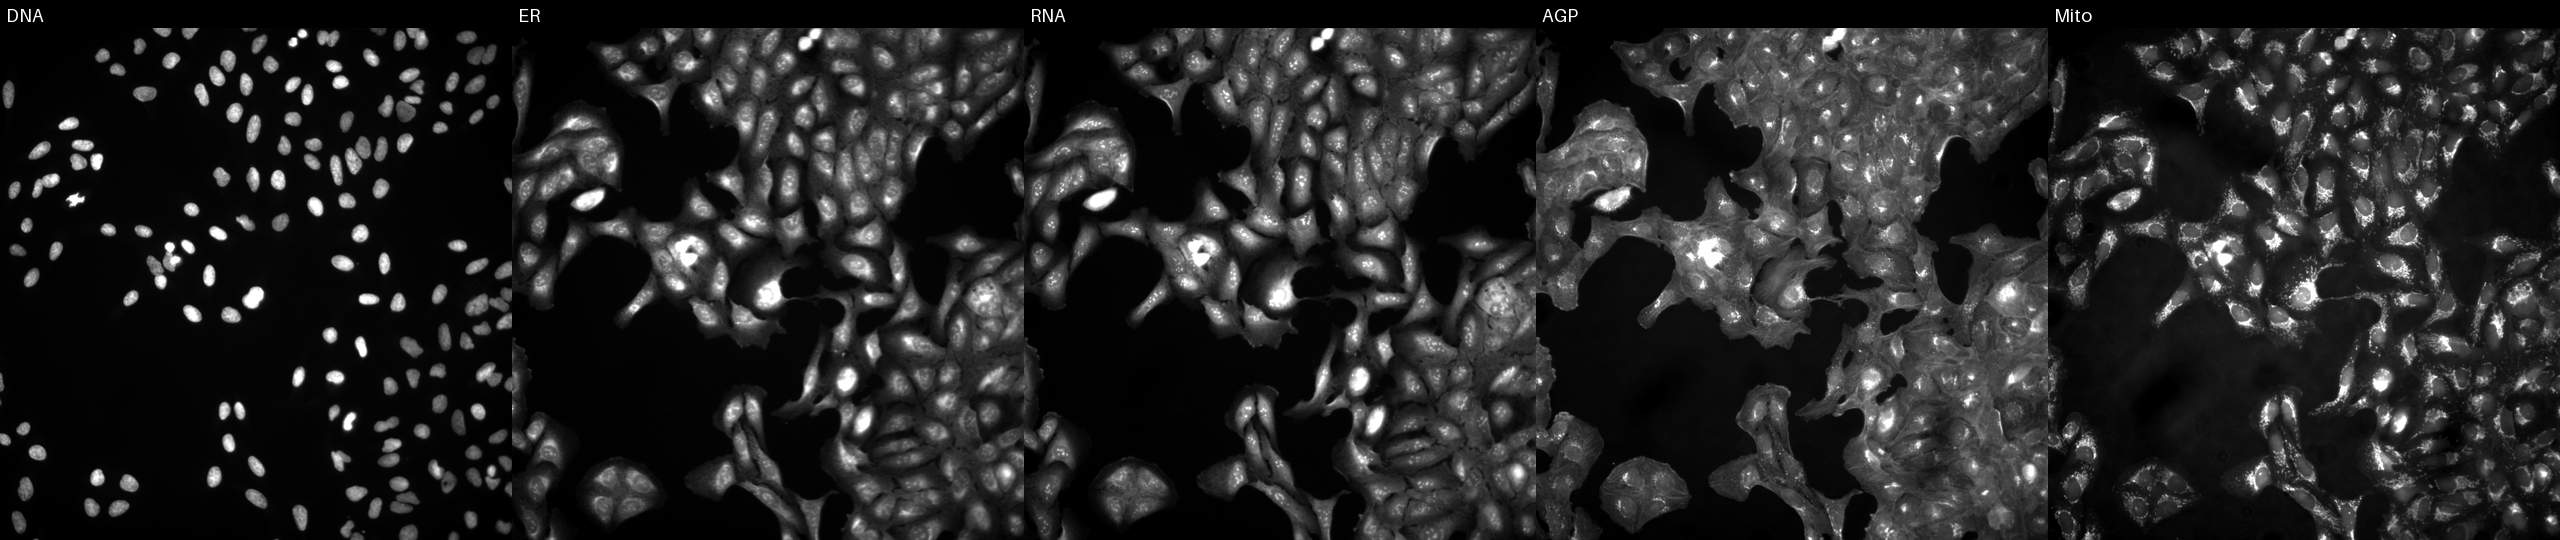
Channels (left→right): DNA (nuclei); ER (endoplasmic reticulum); RNA (nucleoli and cytoplasmic RNA); AGP (actin cytoskeleton, Golgi, and plasma membrane); Mito (mitochondria). U2OS osteosarcoma cells in an empty control well (no perturbation). Cell Painting assay, JUMP-CP dataset. Source 4, plate BR00123946, well O24.